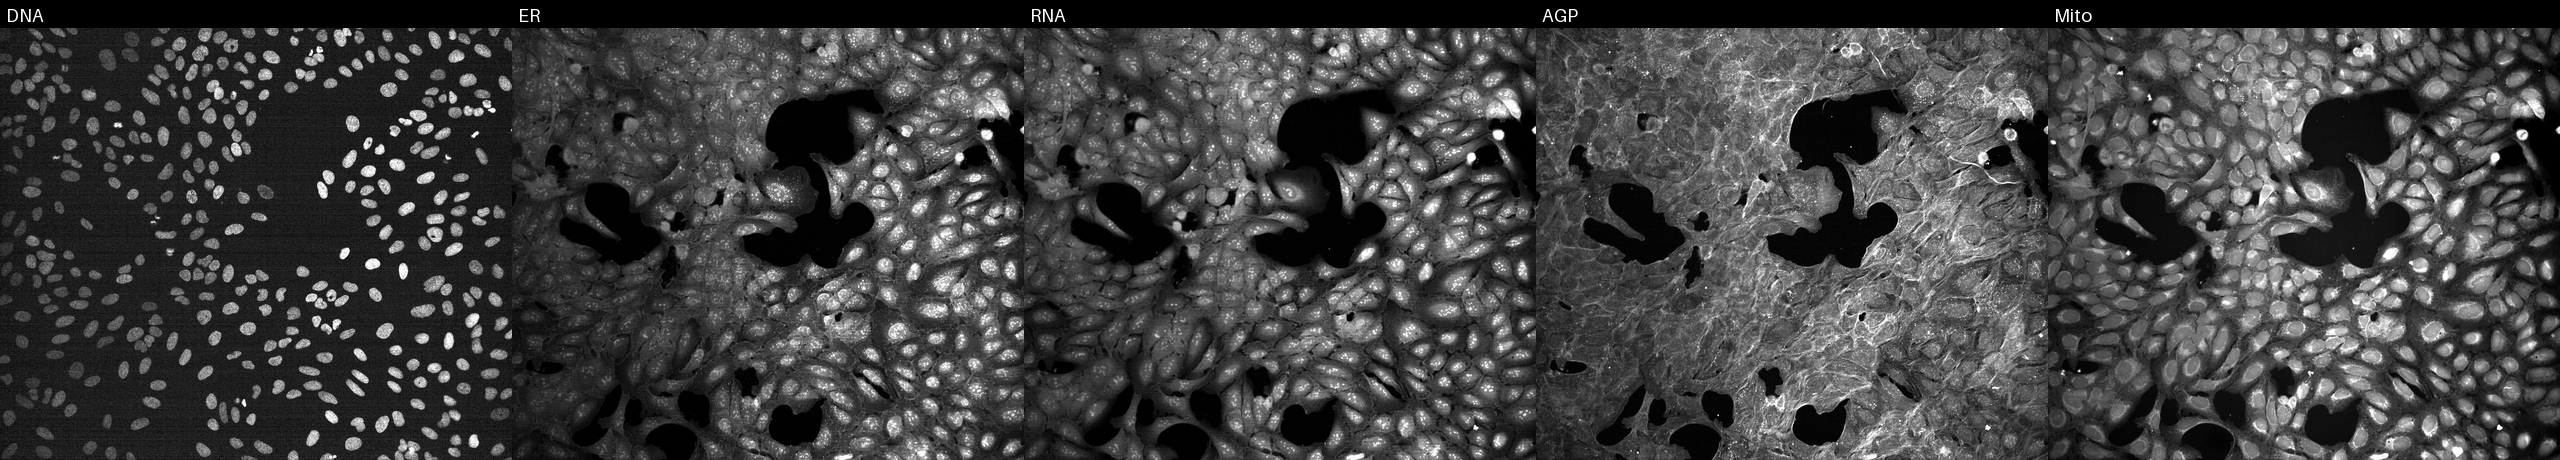
Five-channel Cell Painting image of U2OS cells perturbed with a small-molecule compound (InChIKey SNICXCGAKADSCV-UHFFFAOYSA-N) (JUMP id JCP2022_084364). From left to right: DNA, ER, RNA, AGP, and Mito.